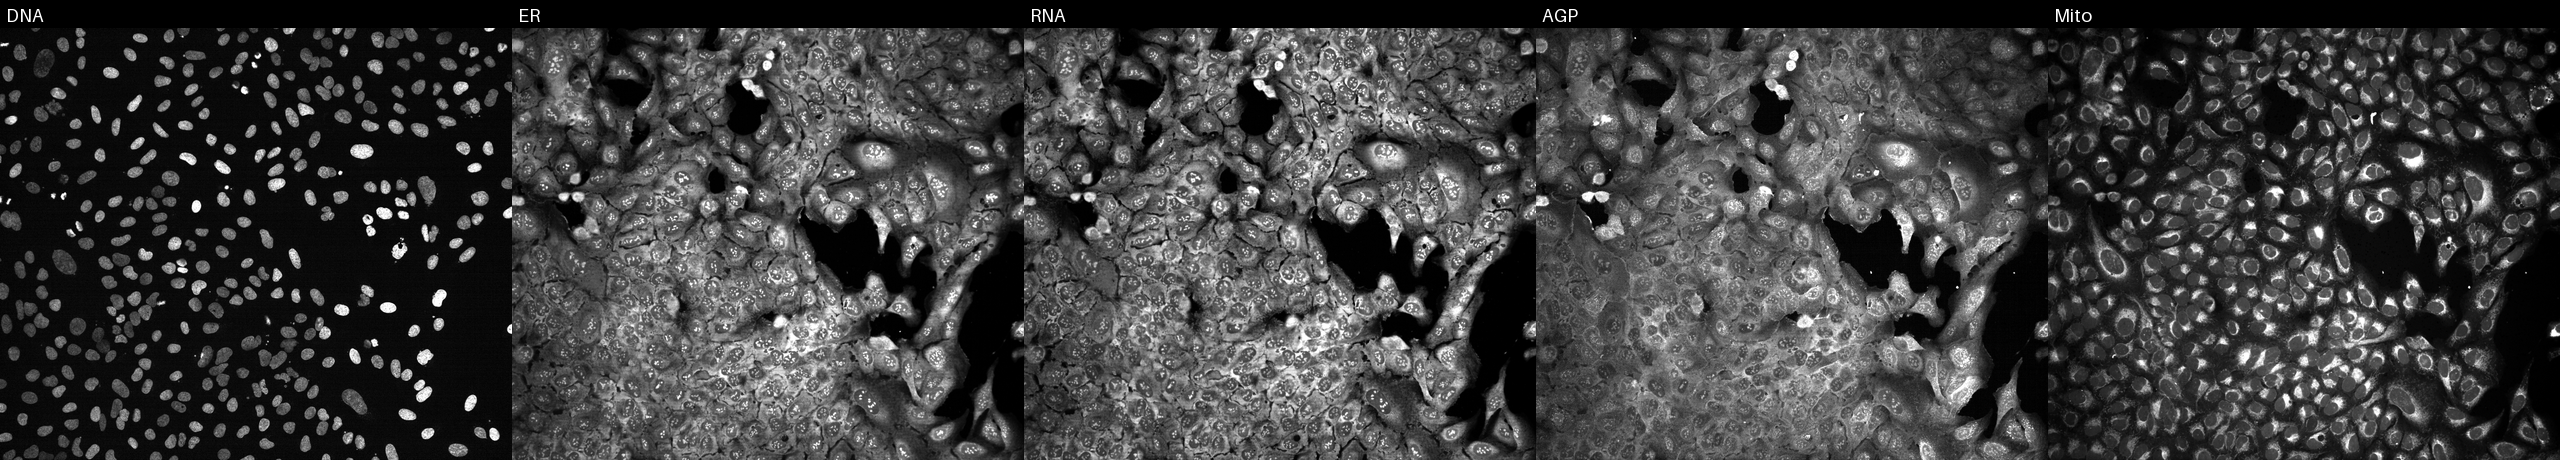
High-content fluorescence microscopy (Cell Painting). Cell line: U2OS. Perturbation: following CRISPR knockout of DAG1 (JUMP id JCP2022_801671). Channels (left→right): DNA, ER, RNA, AGP, and Mito.